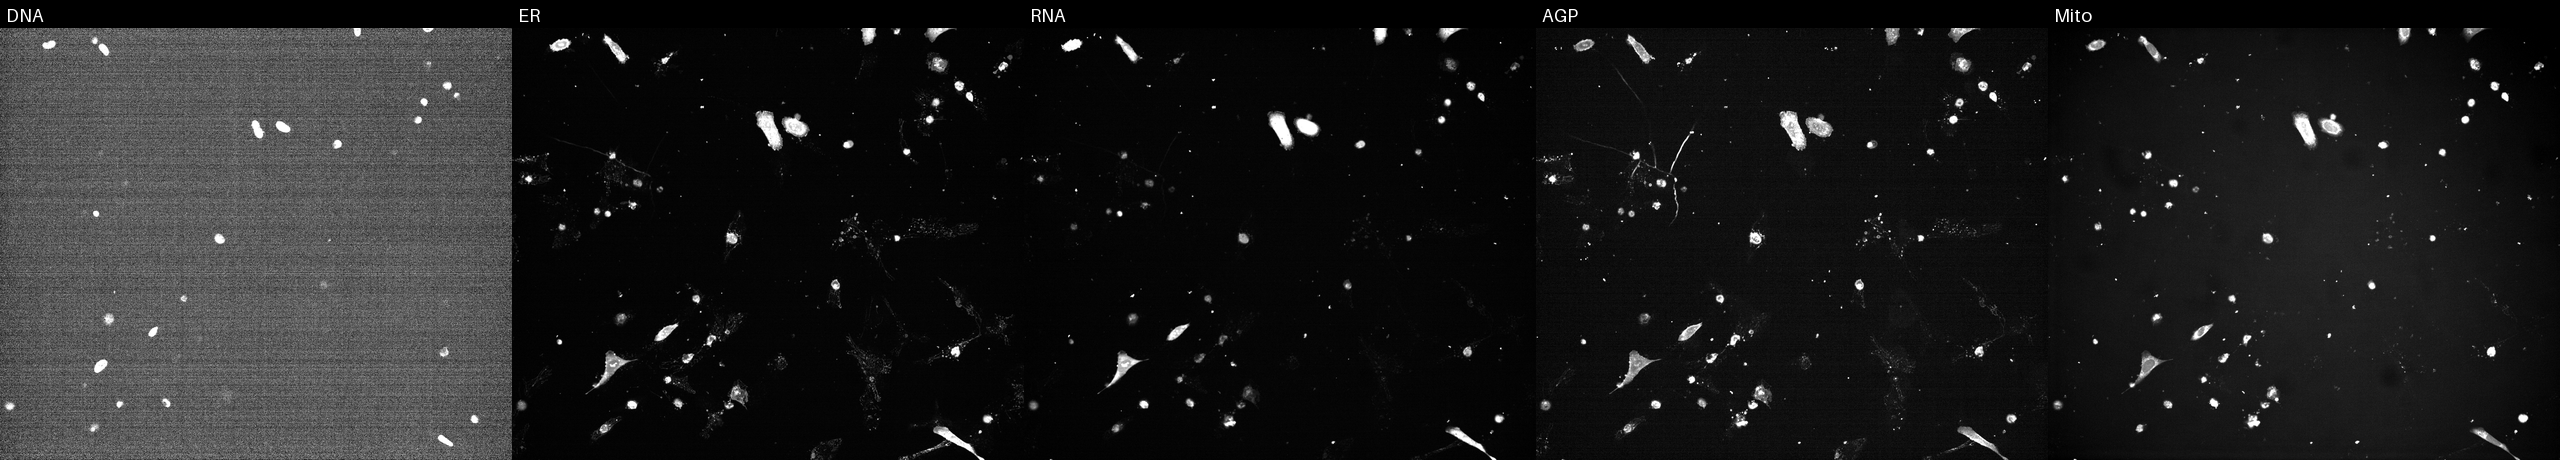
U2OS cells, Cell Painting assay, treated with a small-molecule compound. The five panels, left to right, show DNA, ER, RNA, AGP, and Mito. Each panel is percentile-stretched 16-bit fluorescence.